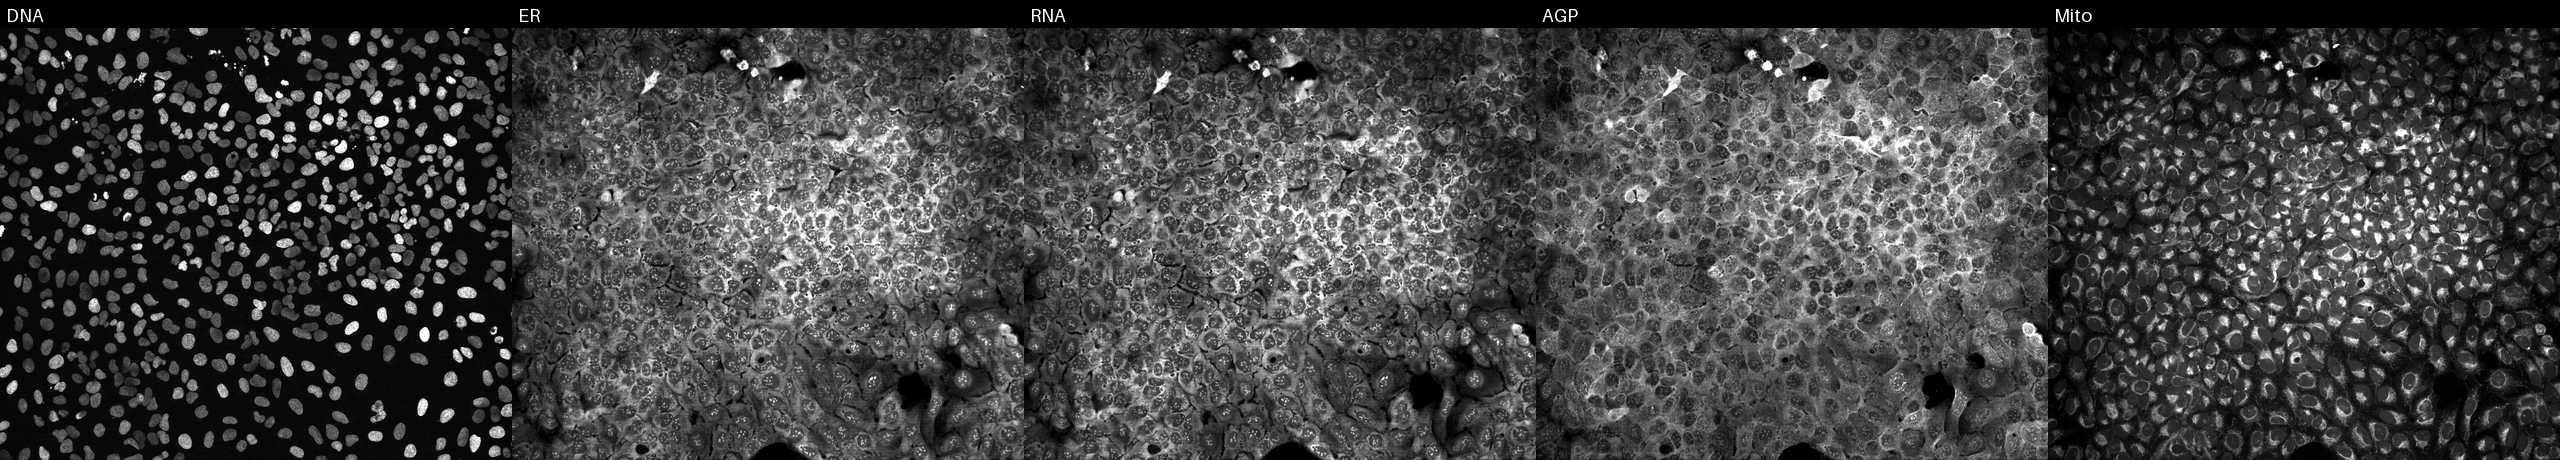
U2OS cells, Cell Painting assay, following CRISPR knockout of CBX7. From left to right: DNA (nuclei); ER (endoplasmic reticulum); RNA (nucleoli and cytoplasmic RNA); AGP (actin cytoskeleton, Golgi, and plasma membrane); Mito (mitochondria). Each panel is percentile-stretched 16-bit fluorescence.